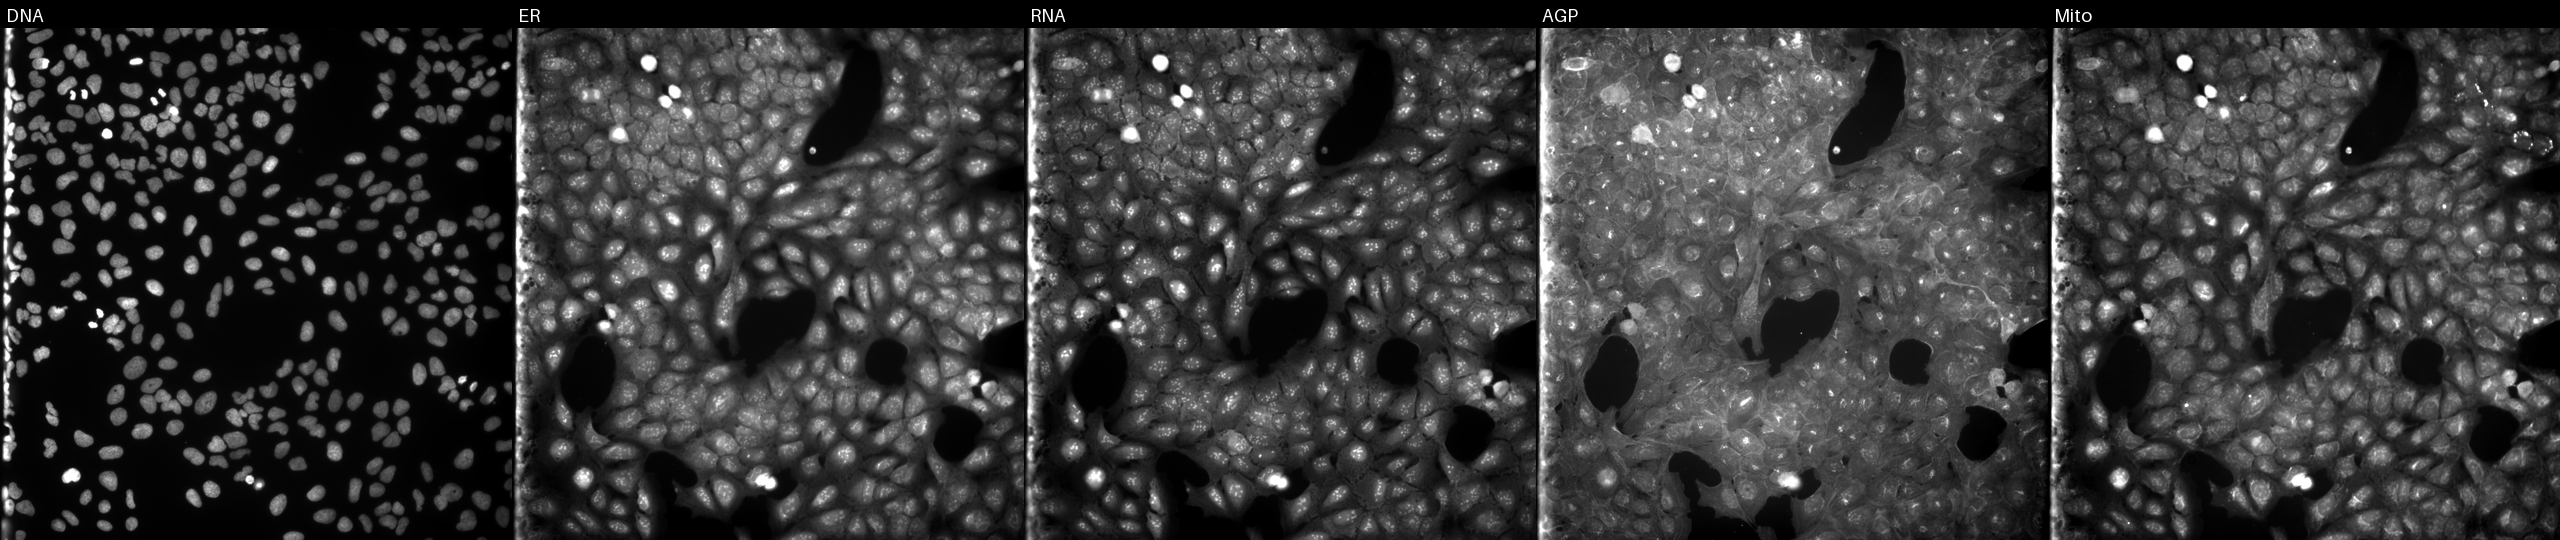
This image strip shows the five Cell Painting channels for a single field of U2OS cells exposed to a small-molecule compound (InChIKey NEMMTQNKZIVLMU-UHFFFAOYSA-N). The five panels, left to right, show DNA (nuclei); ER (endoplasmic reticulum); RNA (nucleoli and cytoplasmic RNA); AGP (actin cytoskeleton, Golgi, and plasma membrane); Mito (mitochondria).